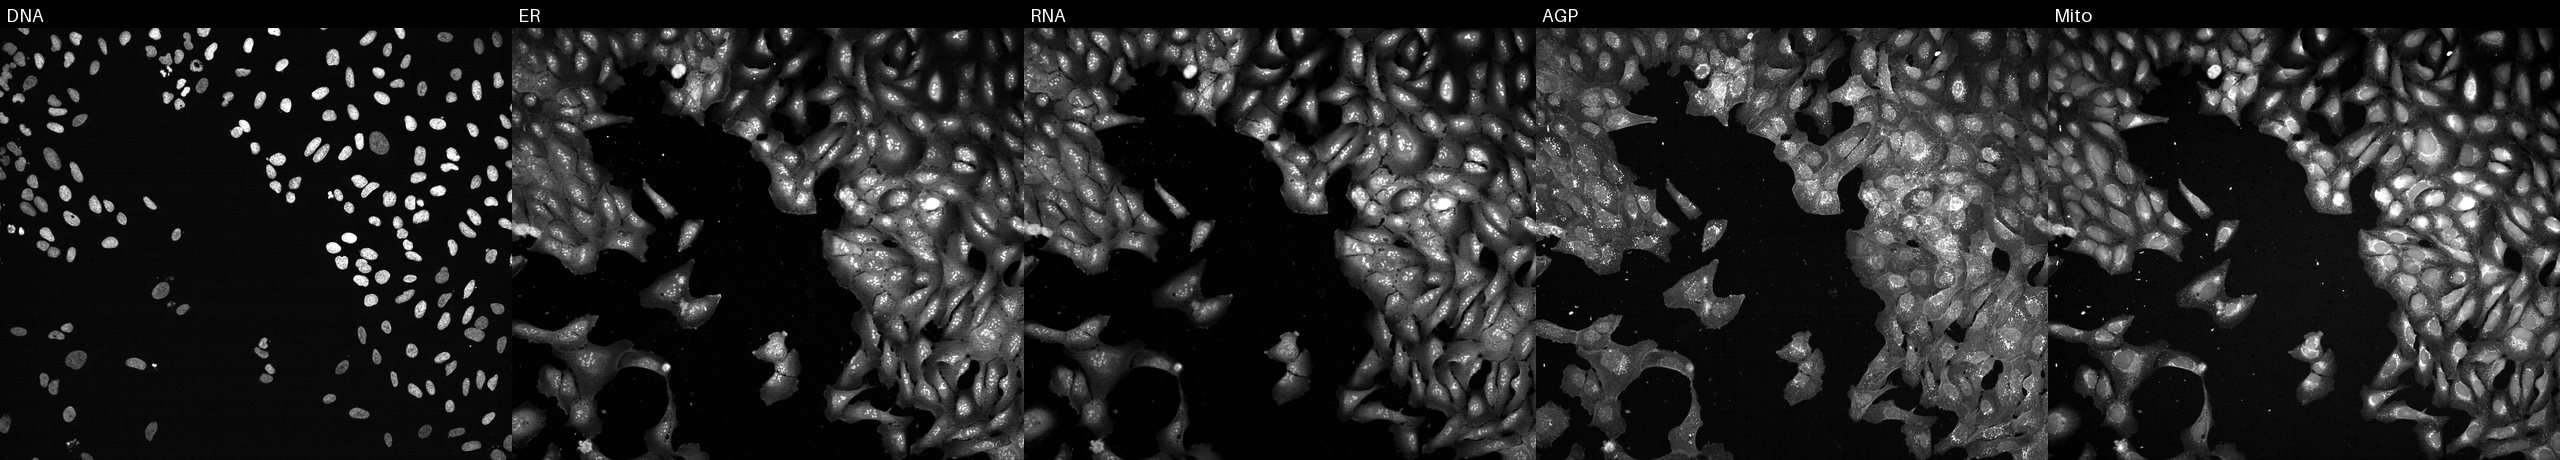
This image strip shows the five Cell Painting channels for a single field of U2OS cells with RAB6A knocked out by CRISPR. The five panels, left to right, show Hoechst 33342, concanavalin A, SYTO 14, phalloidin and WGA, MitoTracker.